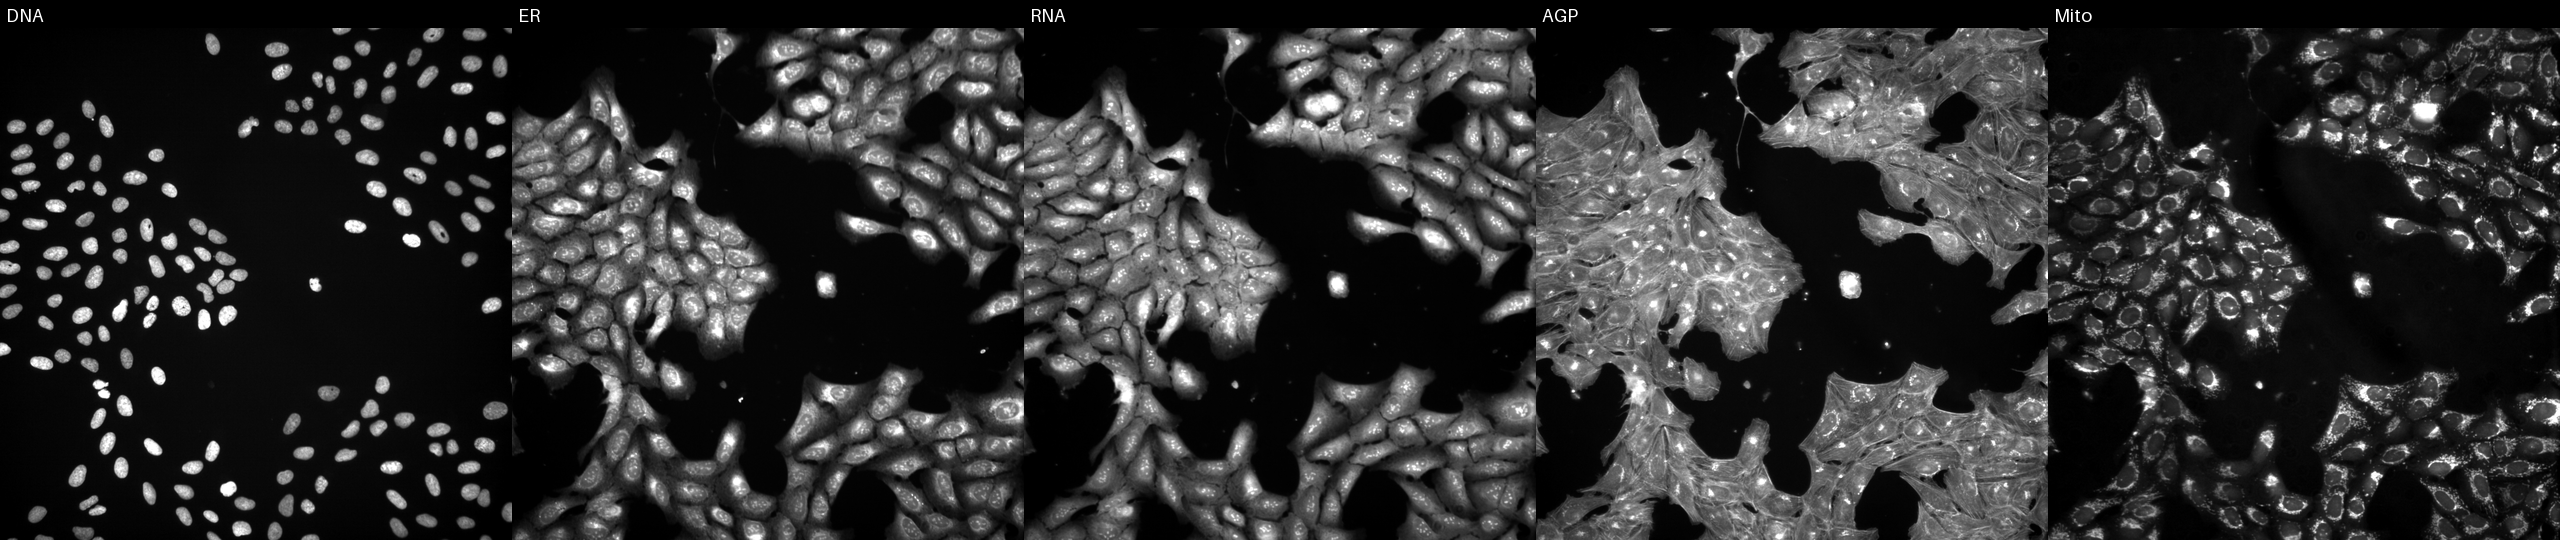
The five panels, left to right, show DNA, ER, RNA, AGP, and Mito. U2OS osteosarcoma cells treated with DMSO vehicle only (negative control). Cell Painting assay, JUMP-CP dataset. Source 3, plate JCPQC053, well H02.